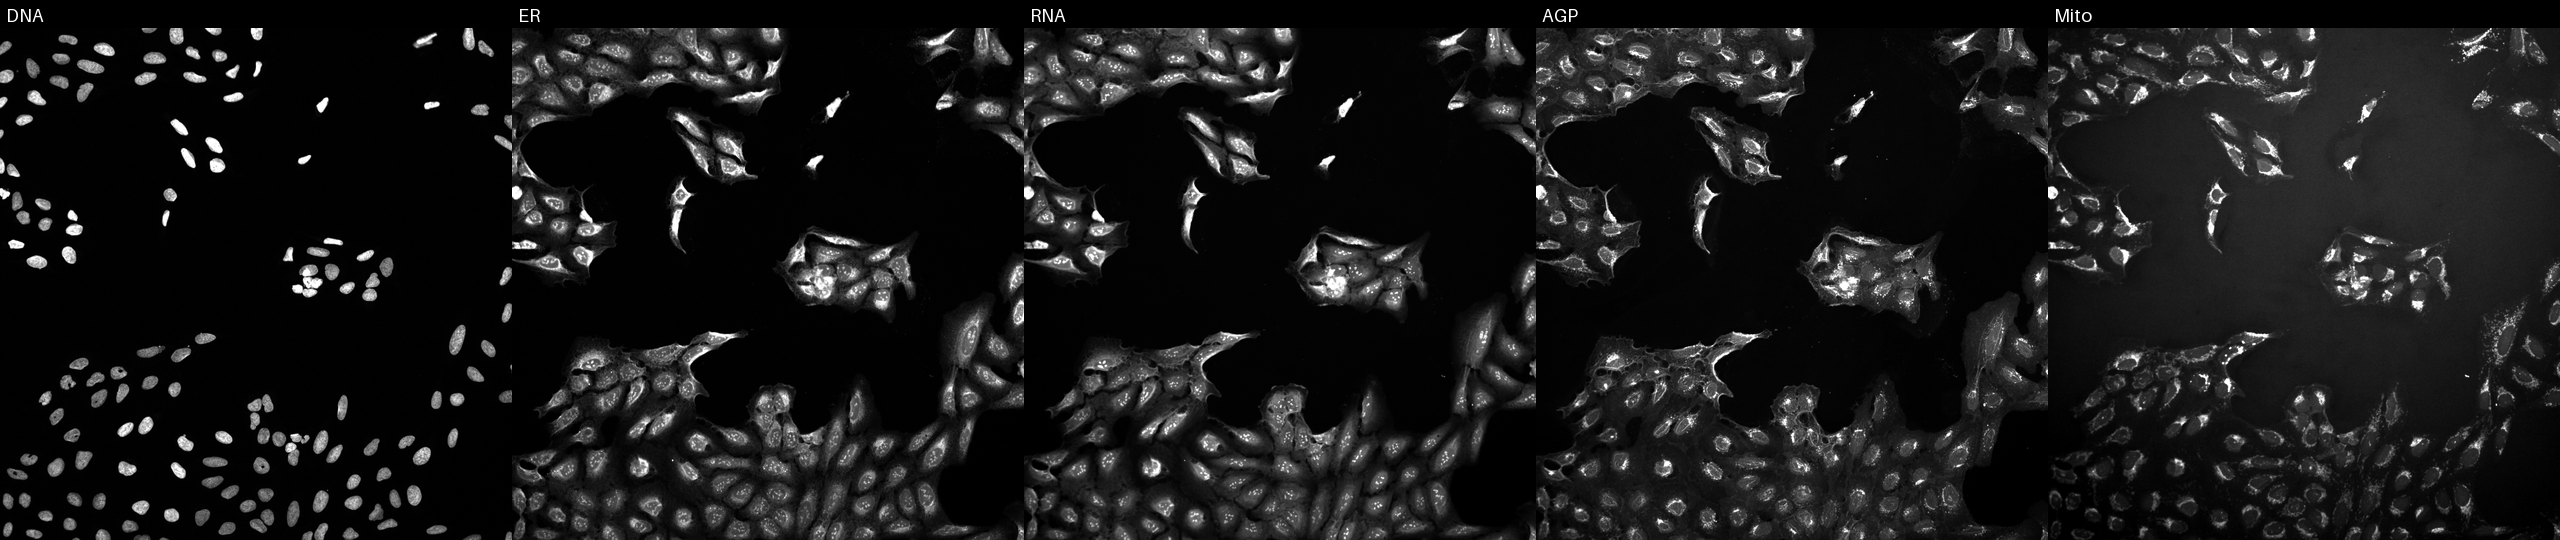
U2OS cells, Cell Painting assay, perturbed with a small-molecule compound (InChIKey PFHDWRIVDDIFRP-UHFFFAOYSA-N) (JUMP id JCP2022_068238). Channels (left→right): Hoechst 33342, concanavalin A, SYTO 14, phalloidin and WGA, MitoTracker. Each panel is percentile-stretched 16-bit fluorescence.